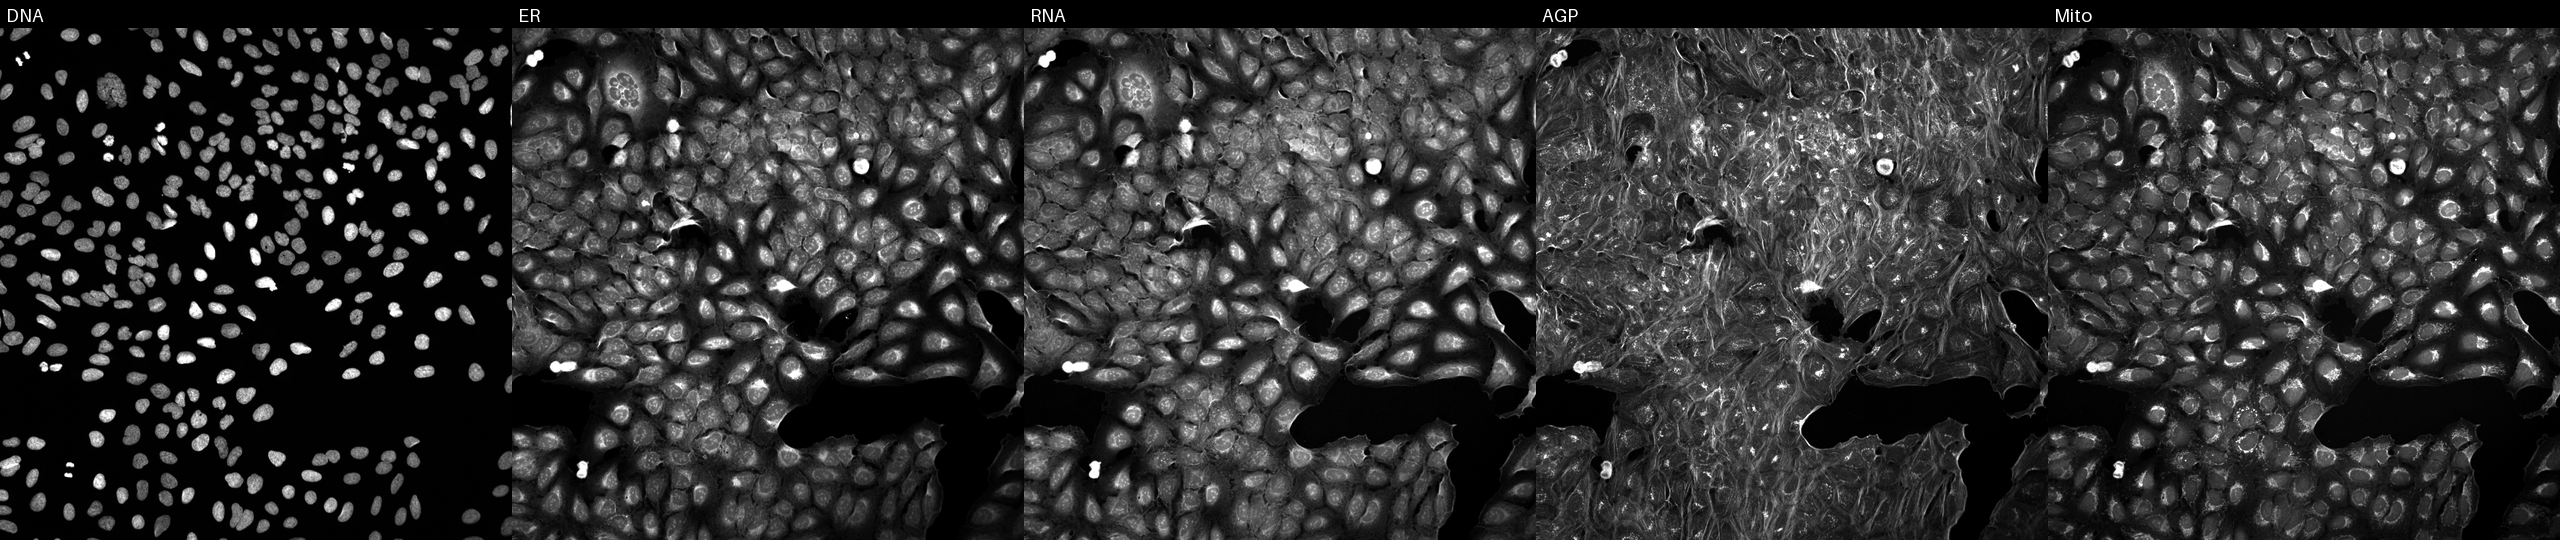
Five-channel Cell Painting image of U2OS cells perturbed with a small-molecule compound (InChIKey JDVVGAQPNNXQDW-UHFFFAOYSA-N). Channels (left→right): DNA, ER, RNA, AGP, and Mito. Source 5, plate ACPJUM012, well N21.